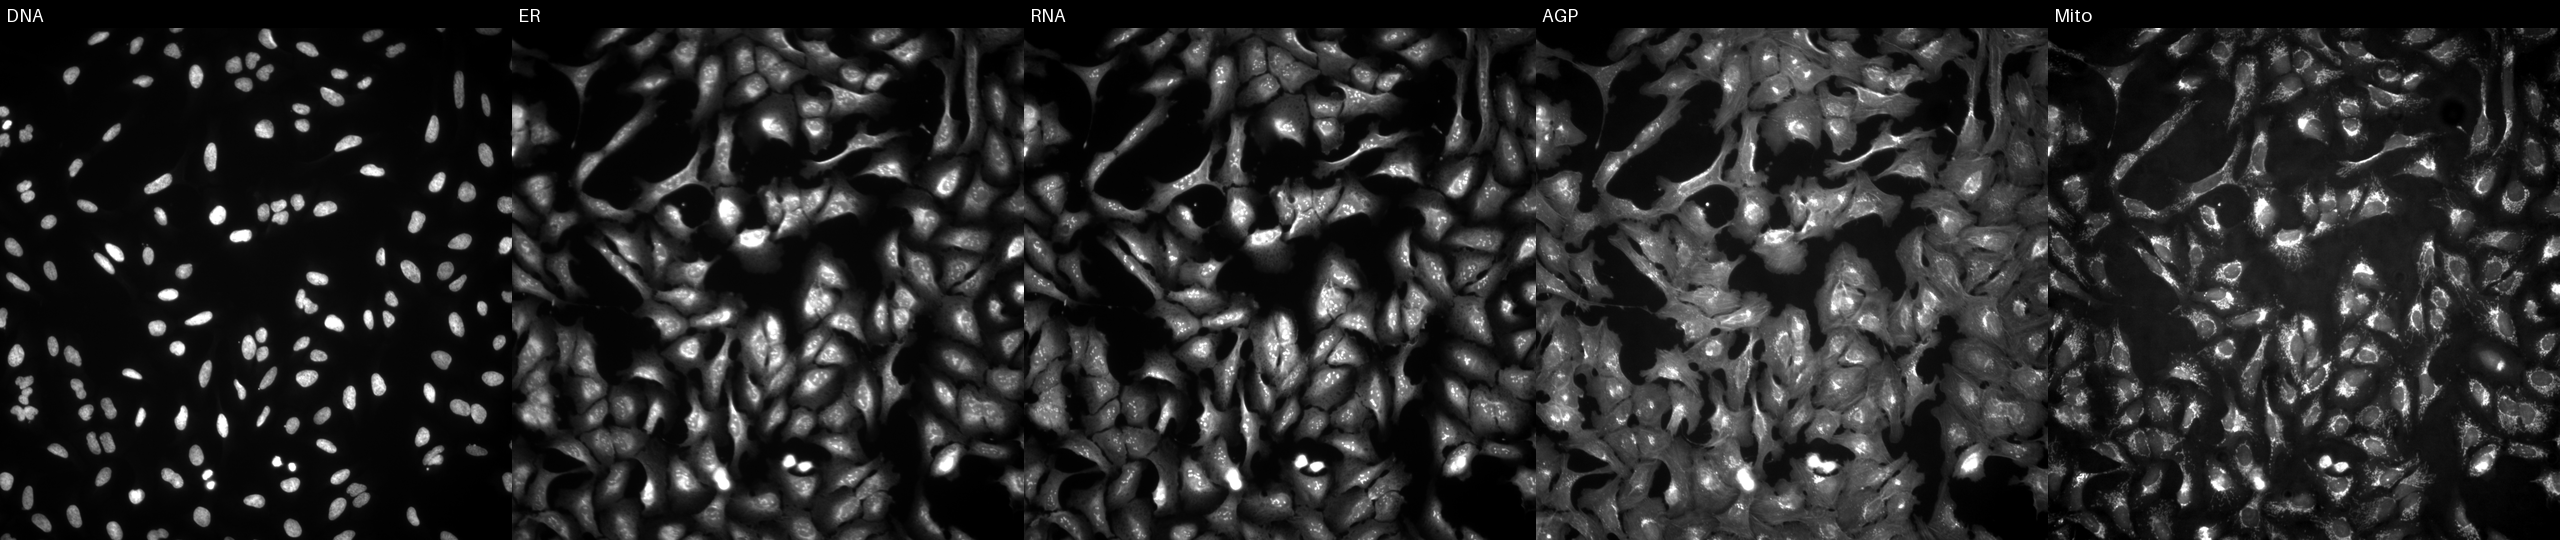
U2OS cells, Cell Painting assay, expressing BFP (ORF negative control). Channels (left→right): DNA (nuclei); ER (endoplasmic reticulum); RNA (nucleoli and cytoplasmic RNA); AGP (actin cytoskeleton, Golgi, and plasma membrane); Mito (mitochondria). Each panel is percentile-stretched 16-bit fluorescence.